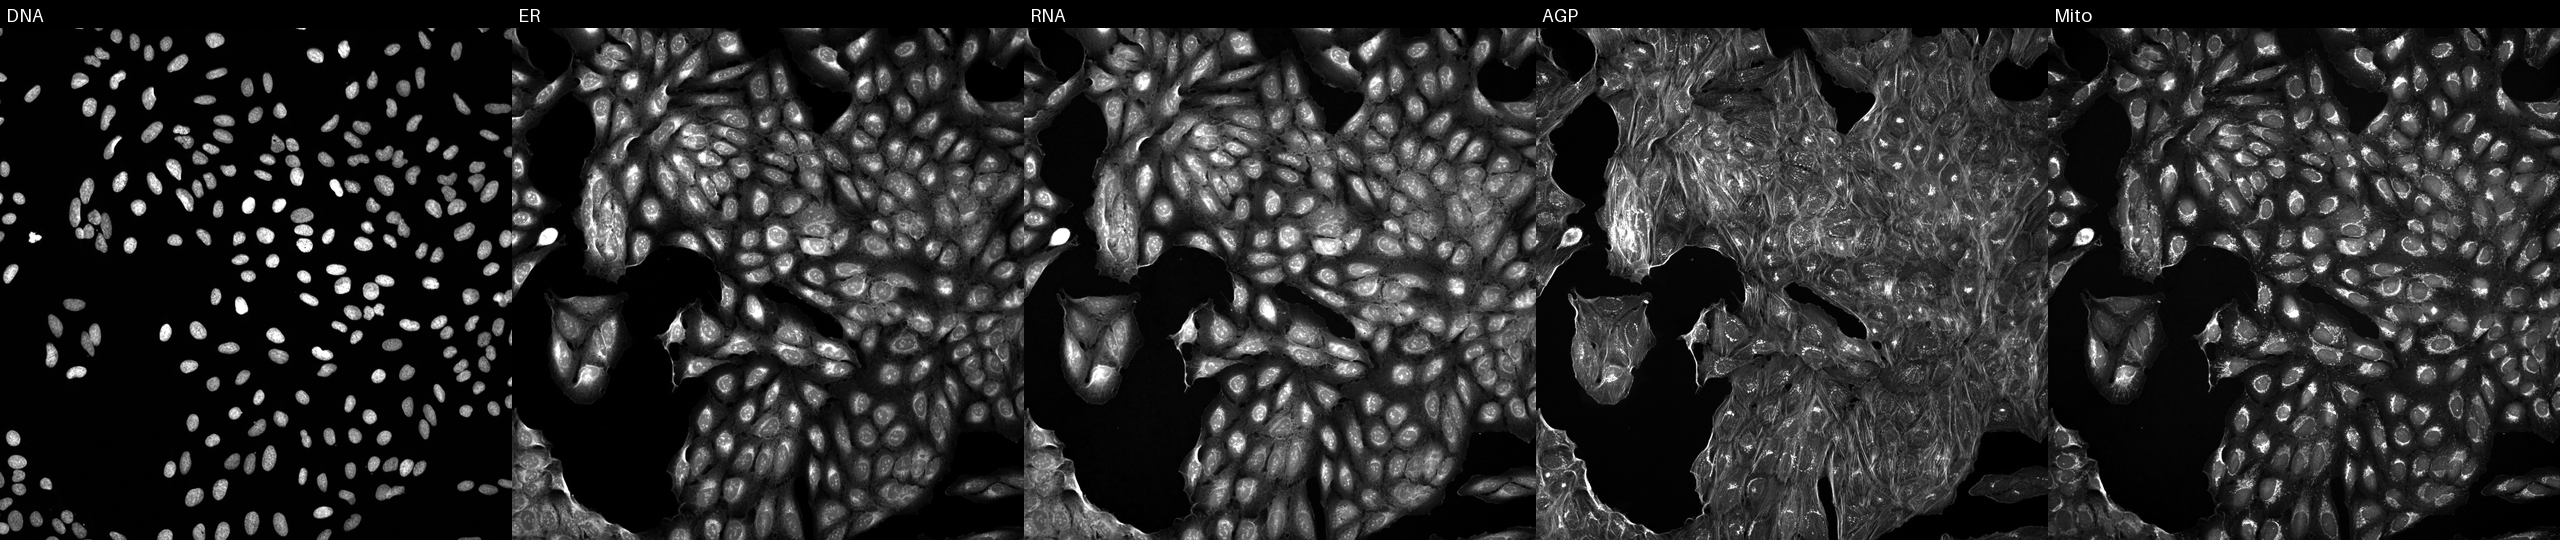
High-content fluorescence microscopy (Cell Painting). Cell line: U2OS. Perturbation: exposed to a small-molecule compound (InChIKey JFUIMTGOQCQTPF-UHFFFAOYSA-N) (JUMP id JCP2022_039503). The five panels, left to right, show Hoechst 33342, concanavalin A, SYTO 14, phalloidin and WGA, MitoTracker.